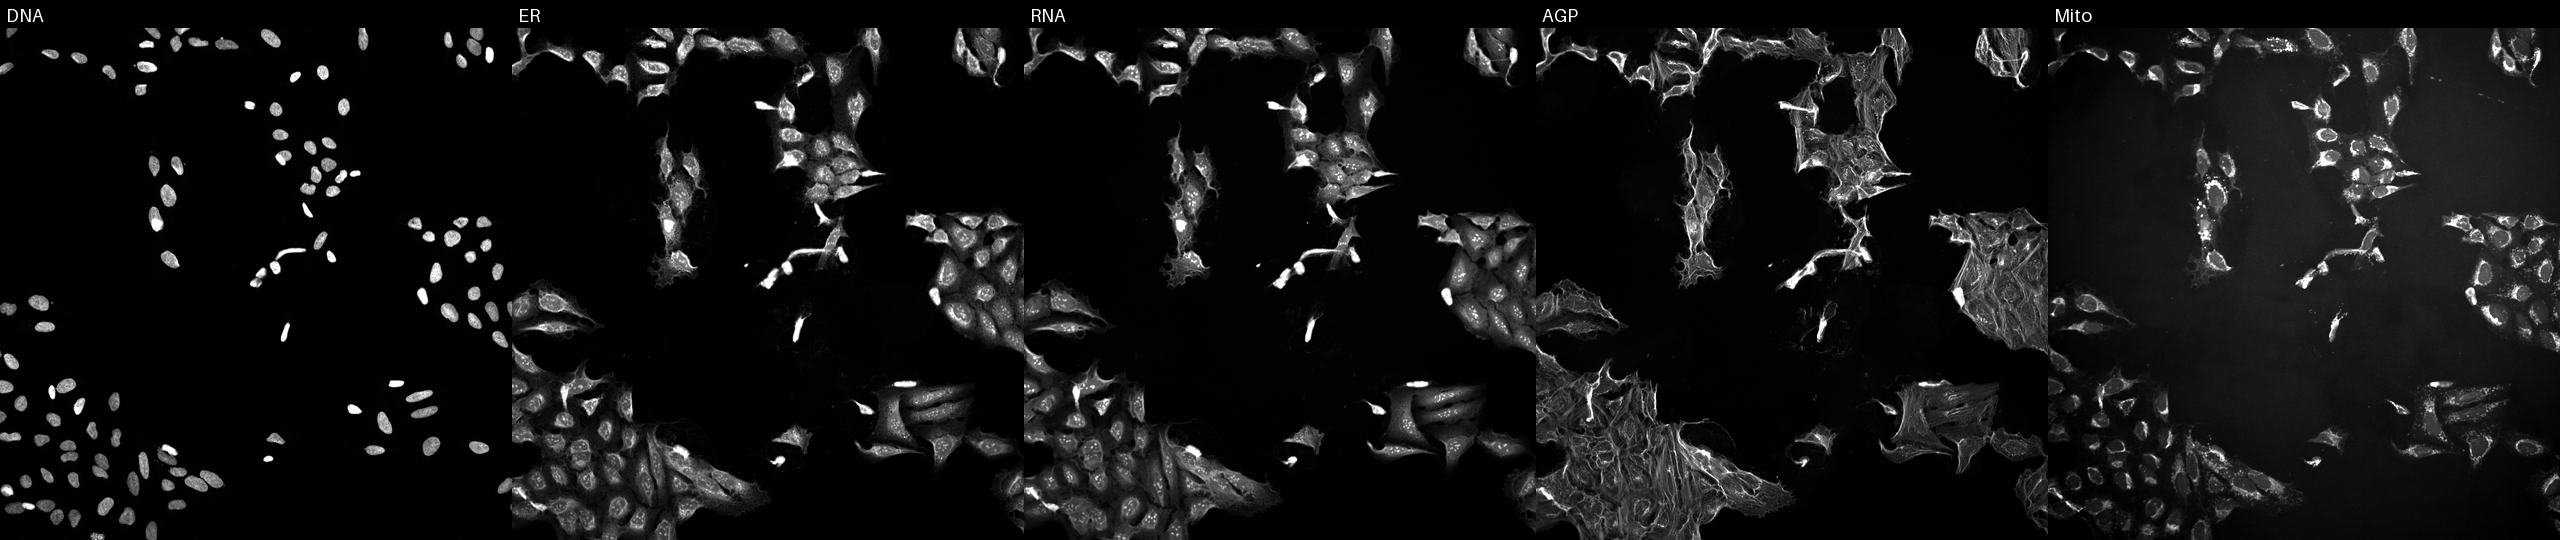
JUMP Cell Painting — TARGET2 plate. U2OS cells treated with a small-molecule compound (InChIKey LQERMDXPGNOJCT-UHFFFAOYSA-N). The five panels, left to right, show DNA (nuclei); ER (endoplasmic reticulum); RNA (nucleoli and cytoplasmic RNA); AGP (actin cytoskeleton, Golgi, and plasma membrane); Mito (mitochondria).